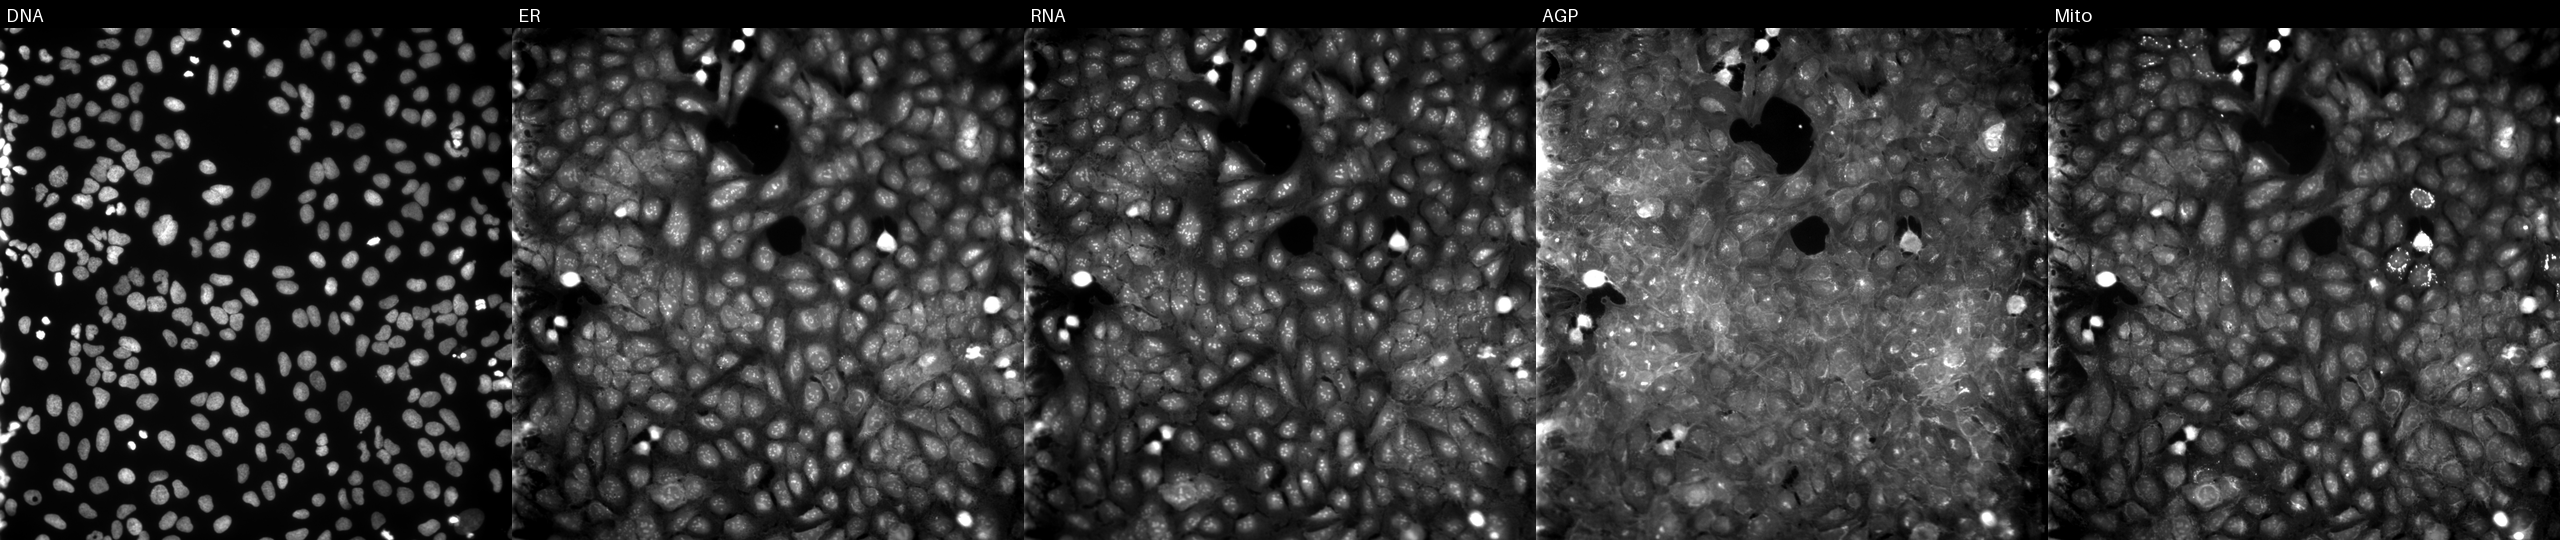
Panels show, left to right, DNA, ER, RNA, AGP, and Mito. U2OS osteosarcoma cells treated with a small-molecule compound [SMILES: CC1=CC(C)(C)N(C(=O)CSc2nccn2C)c2cc(C)ccc21]. Cell Painting assay, JUMP-CP dataset.